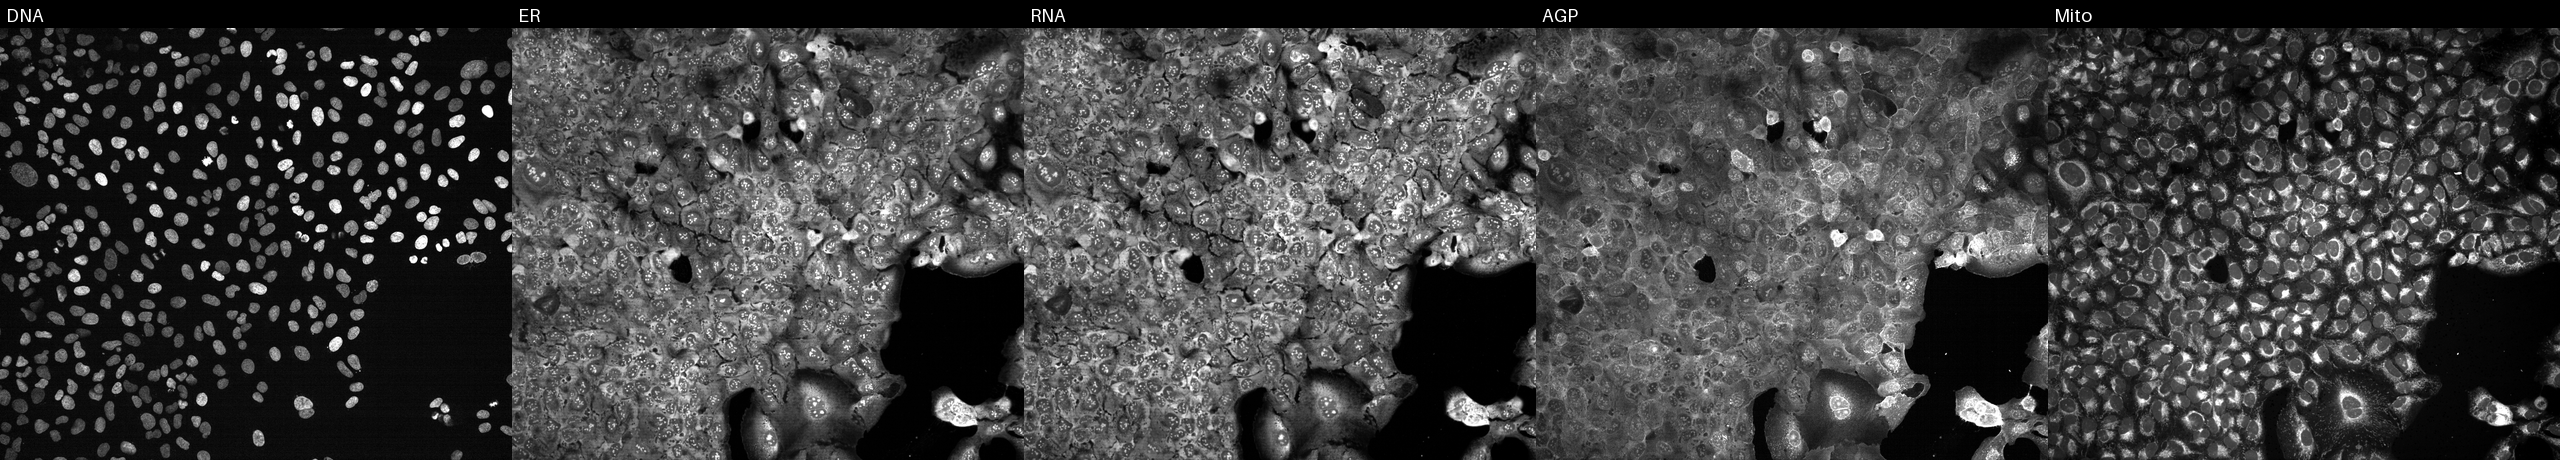
The five panels, left to right, show Hoechst 33342, concanavalin A, SYTO 14, phalloidin and WGA, MitoTracker. U2OS osteosarcoma cells with STX2 knocked out by CRISPR. Cell Painting assay, JUMP-CP dataset.